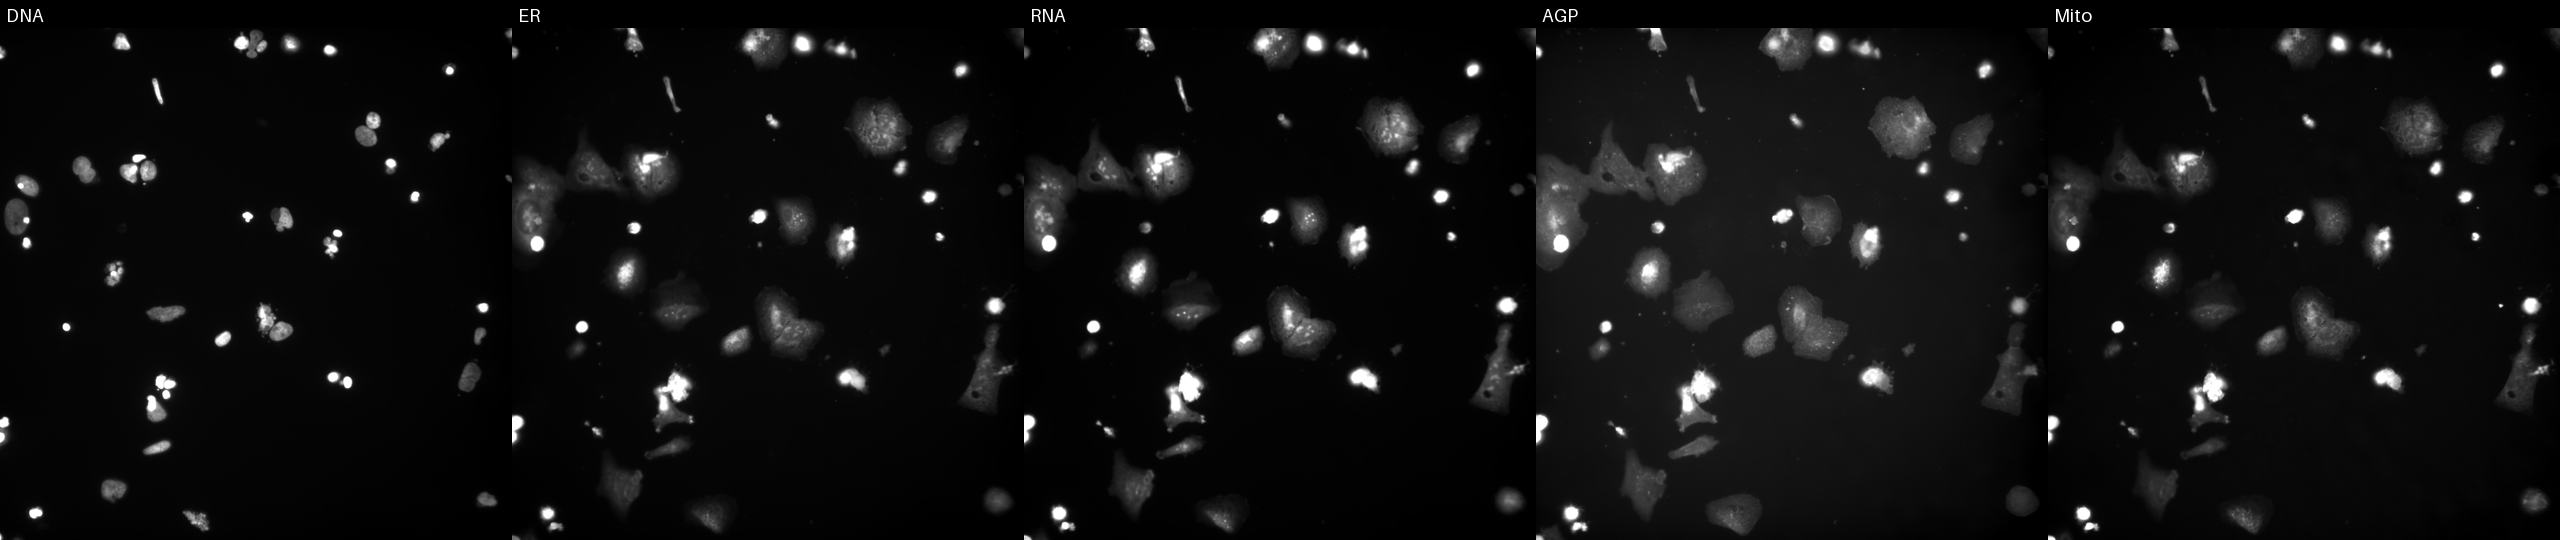
JUMP Cell Painting — COMPOUND plate. U2OS cells exposed to a small-molecule compound (InChIKey YHIOZKBGGOATGX-UHFFFAOYSA-N) (JUMP id JCP2022_108444). Panels show, left to right, DNA, ER, RNA, AGP, and Mito. Source 9, plate GR00003381, well D44.